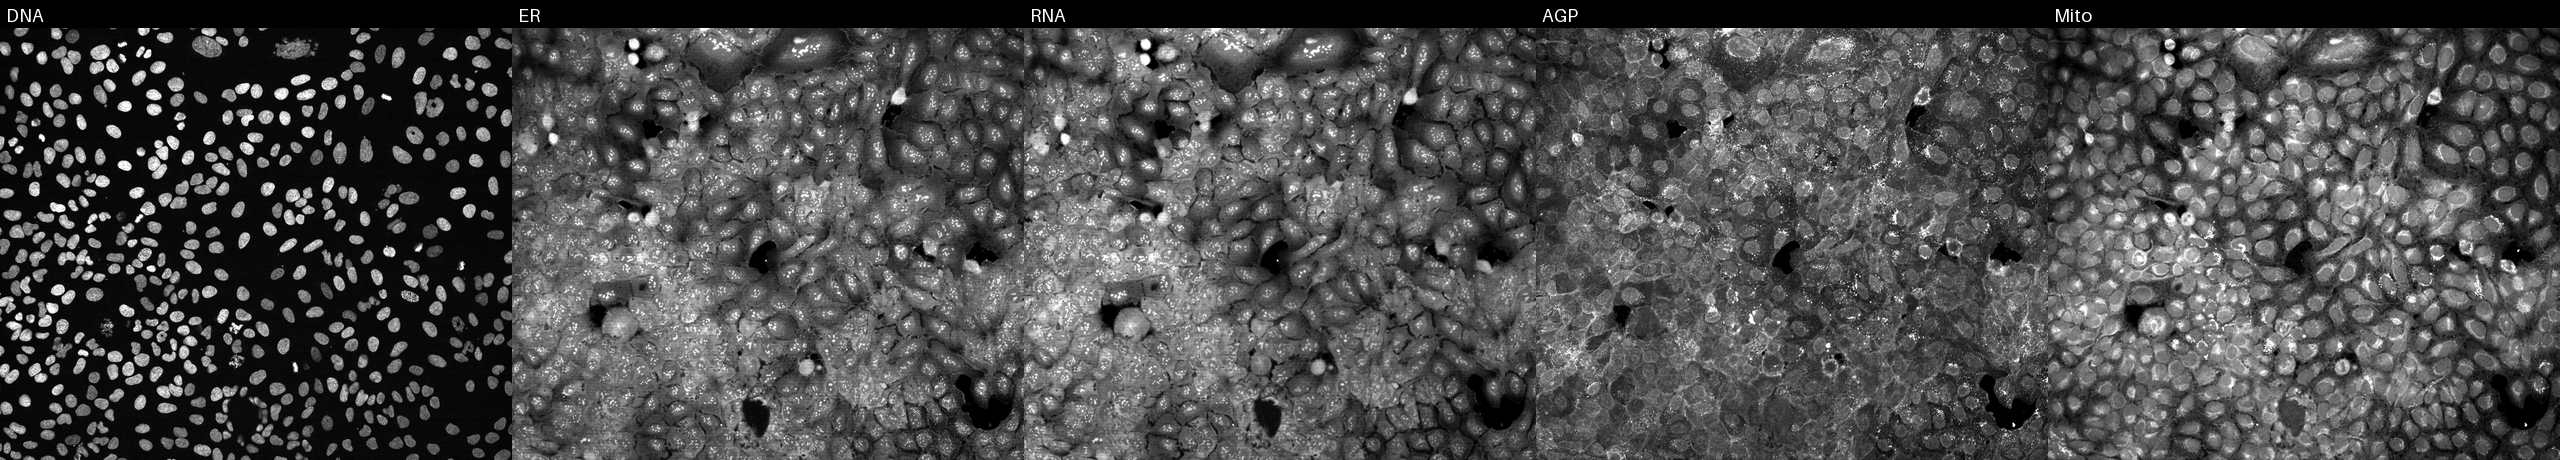
This image strip shows the five Cell Painting channels for a single field of U2OS cells exposed to the positive-control compound aloxistatin (JUMP id JCP2022_085227). Channels (left→right): Hoechst 33342, concanavalin A, SYTO 14, phalloidin and WGA, MitoTracker.